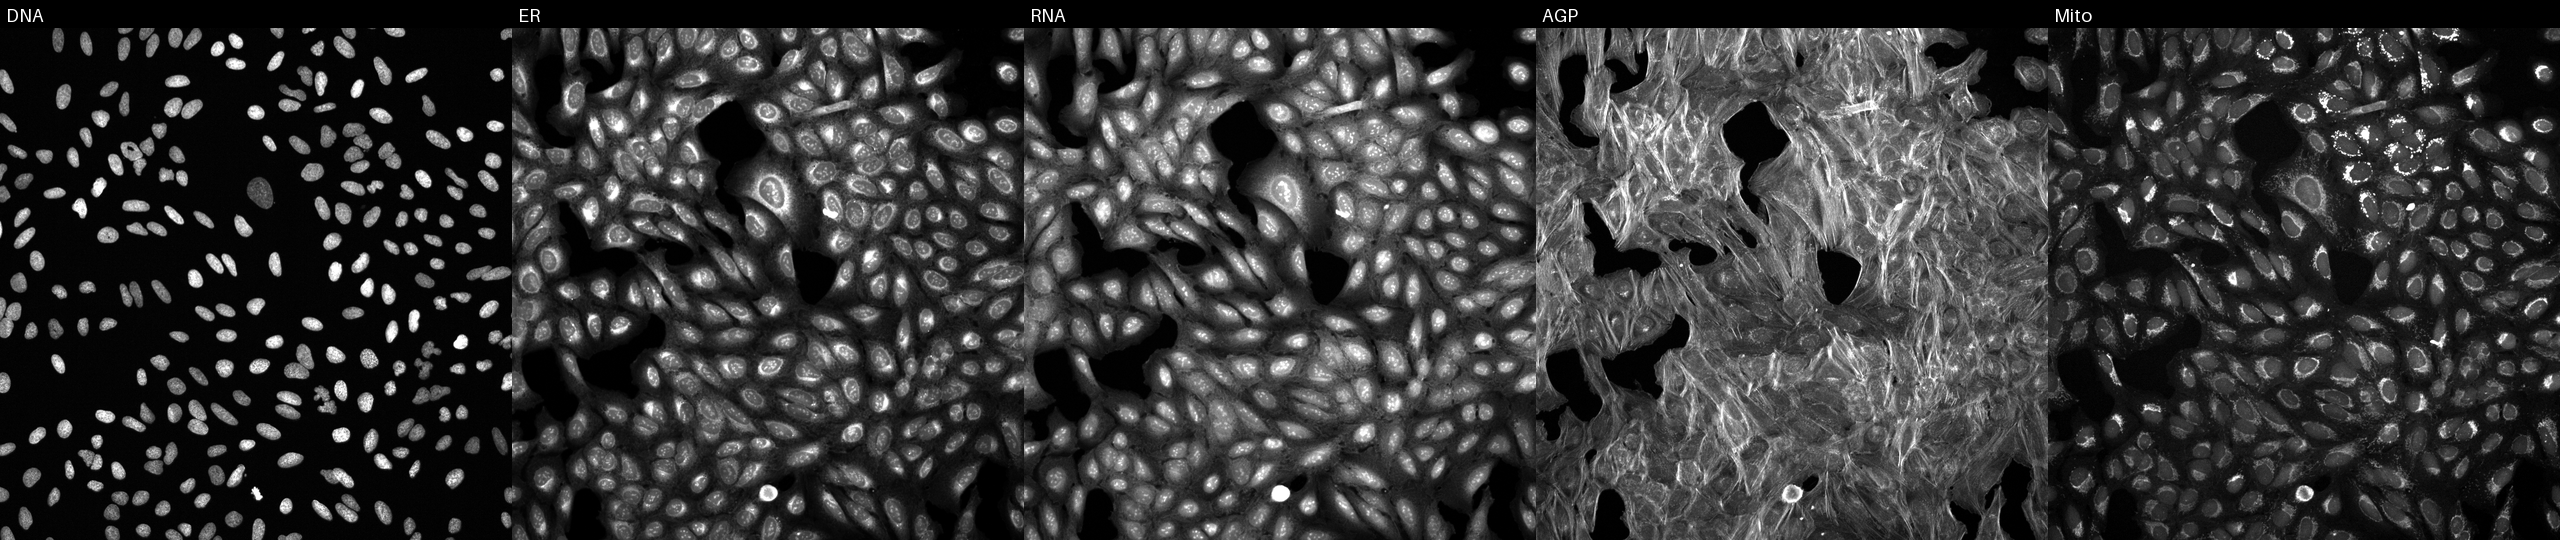
Five-channel Cell Painting image of U2OS cells exposed to DMSO alone as a negative control. Channels (left→right): Hoechst 33342, concanavalin A, SYTO 14, phalloidin and WGA, MitoTracker. Source 6, plate 110000293093, well K07.